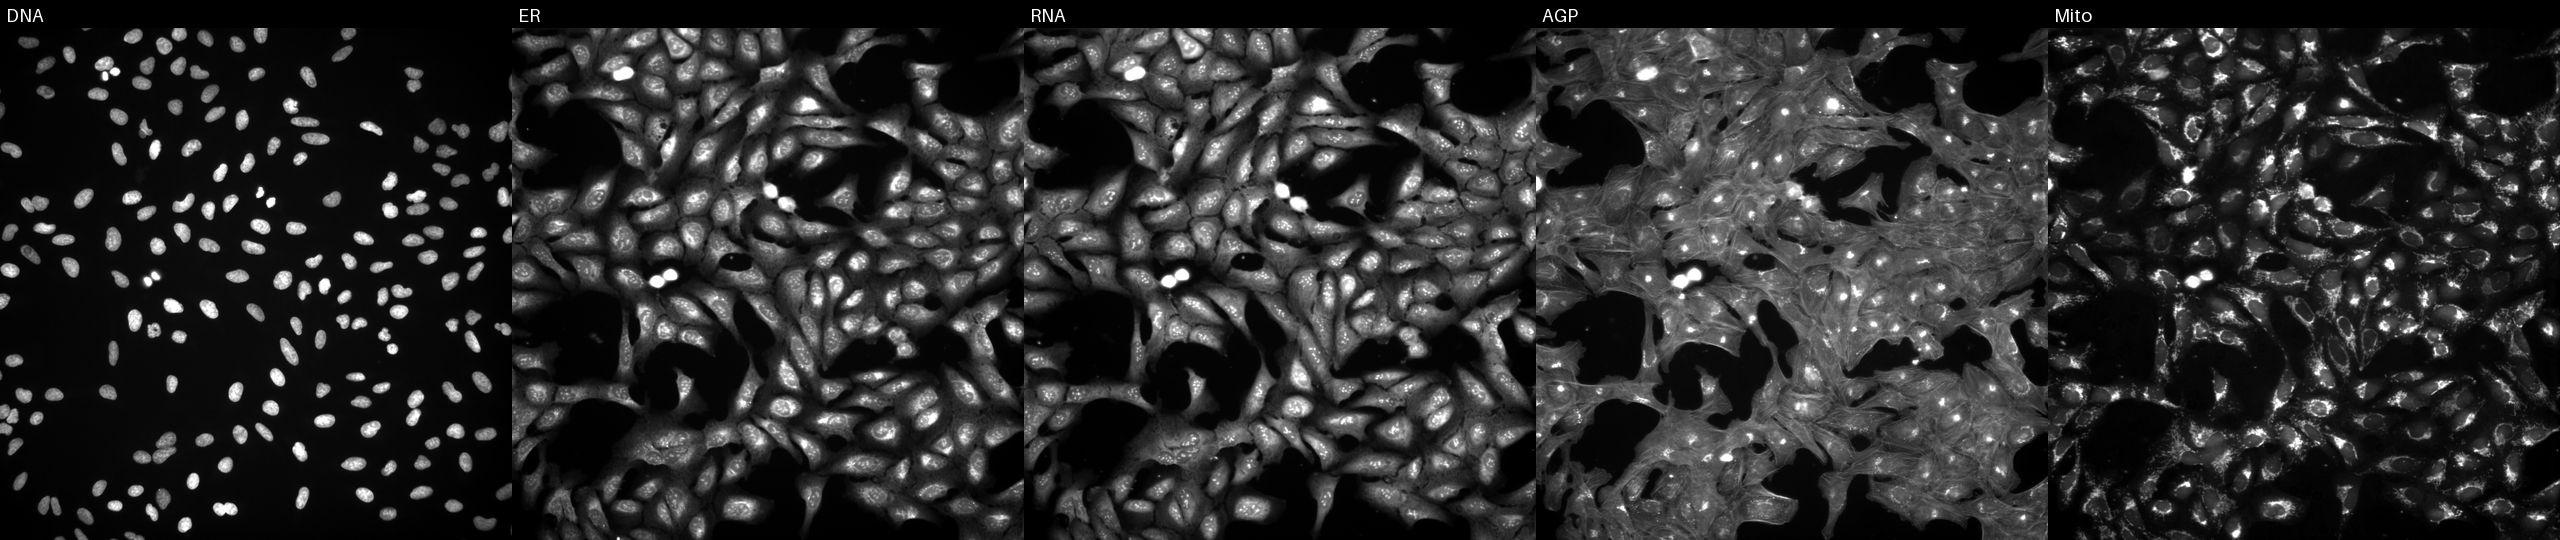
U2OS cells, Cell Painting assay, exposed to DMSO alone as a negative control. The five panels, left to right, show DNA, ER, RNA, AGP, and Mito. Each panel is percentile-stretched 16-bit fluorescence.